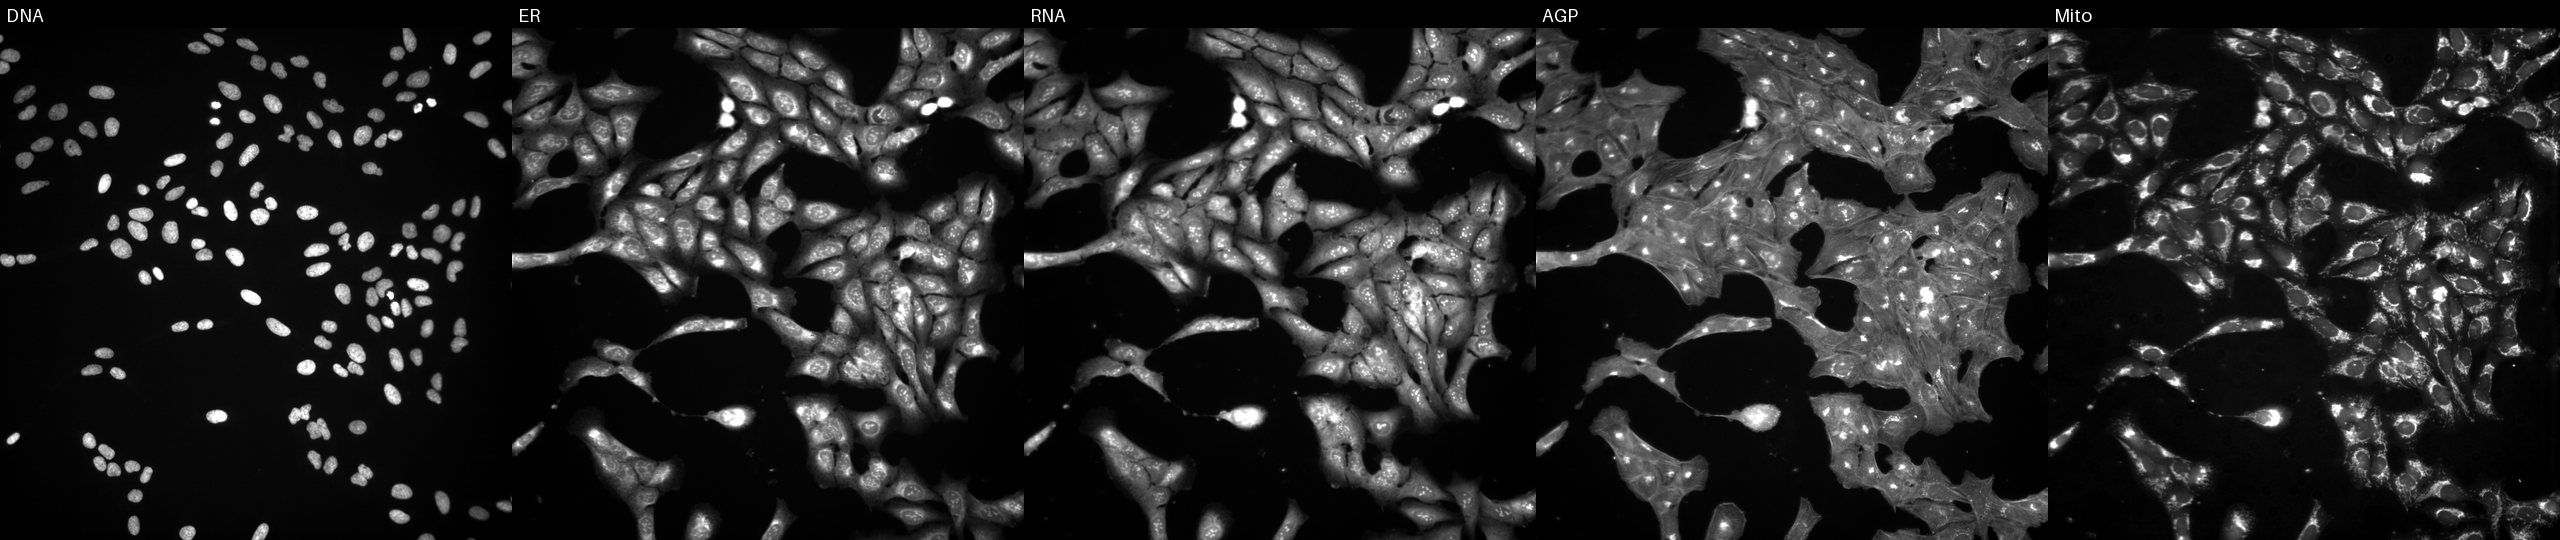
High-content fluorescence microscopy (Cell Painting). Cell line: U2OS. Perturbation: treated with quinidine (positive-control compound) (JUMP id JCP2022_050797). From left to right: DNA, ER, RNA, AGP, and Mito.